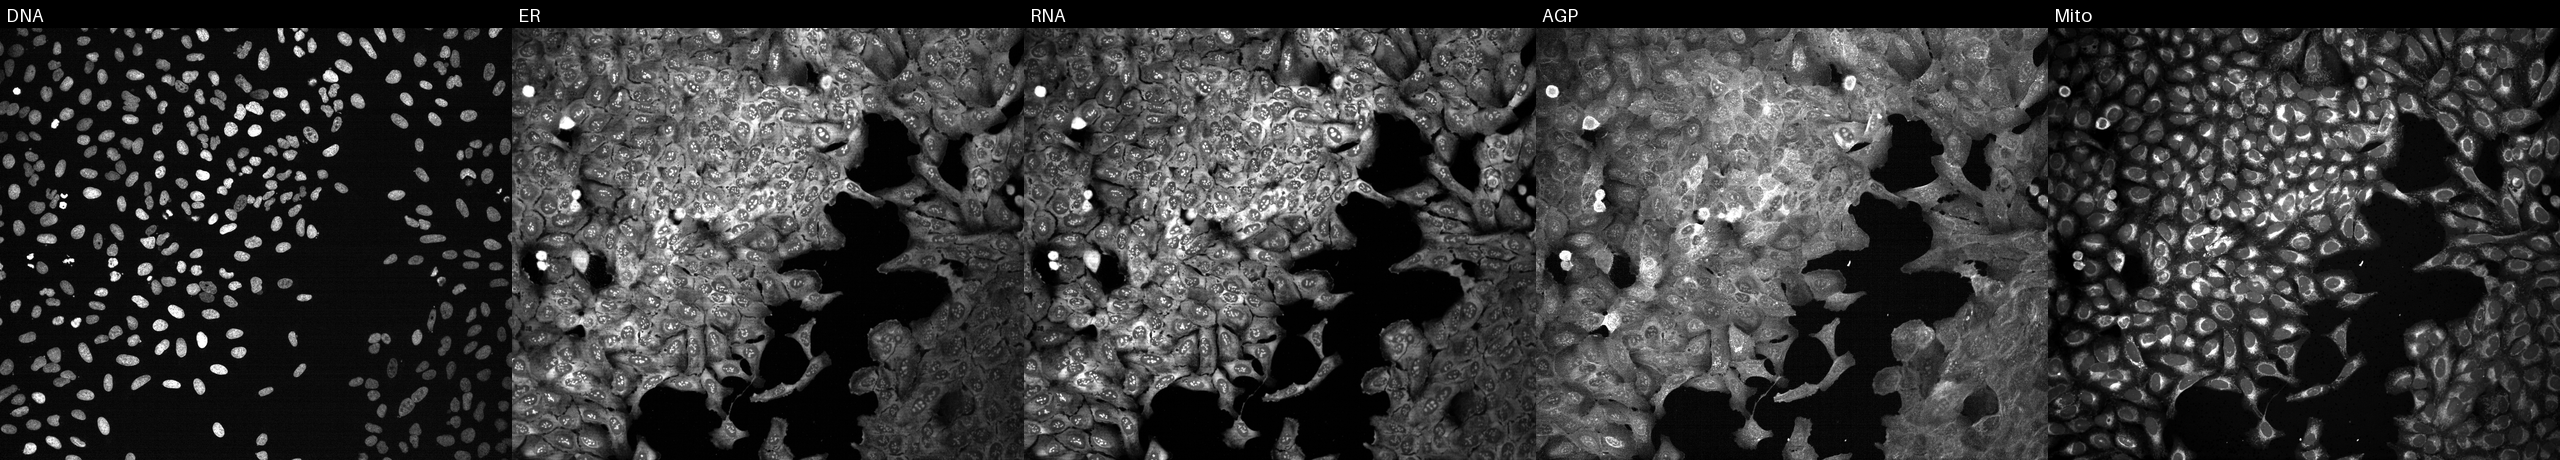
Five-channel Cell Painting image of U2OS cells with TROAP knocked out by CRISPR. From left to right: DNA (nuclei); ER (endoplasmic reticulum); RNA (nucleoli and cytoplasmic RNA); AGP (actin cytoskeleton, Golgi, and plasma membrane); Mito (mitochondria).